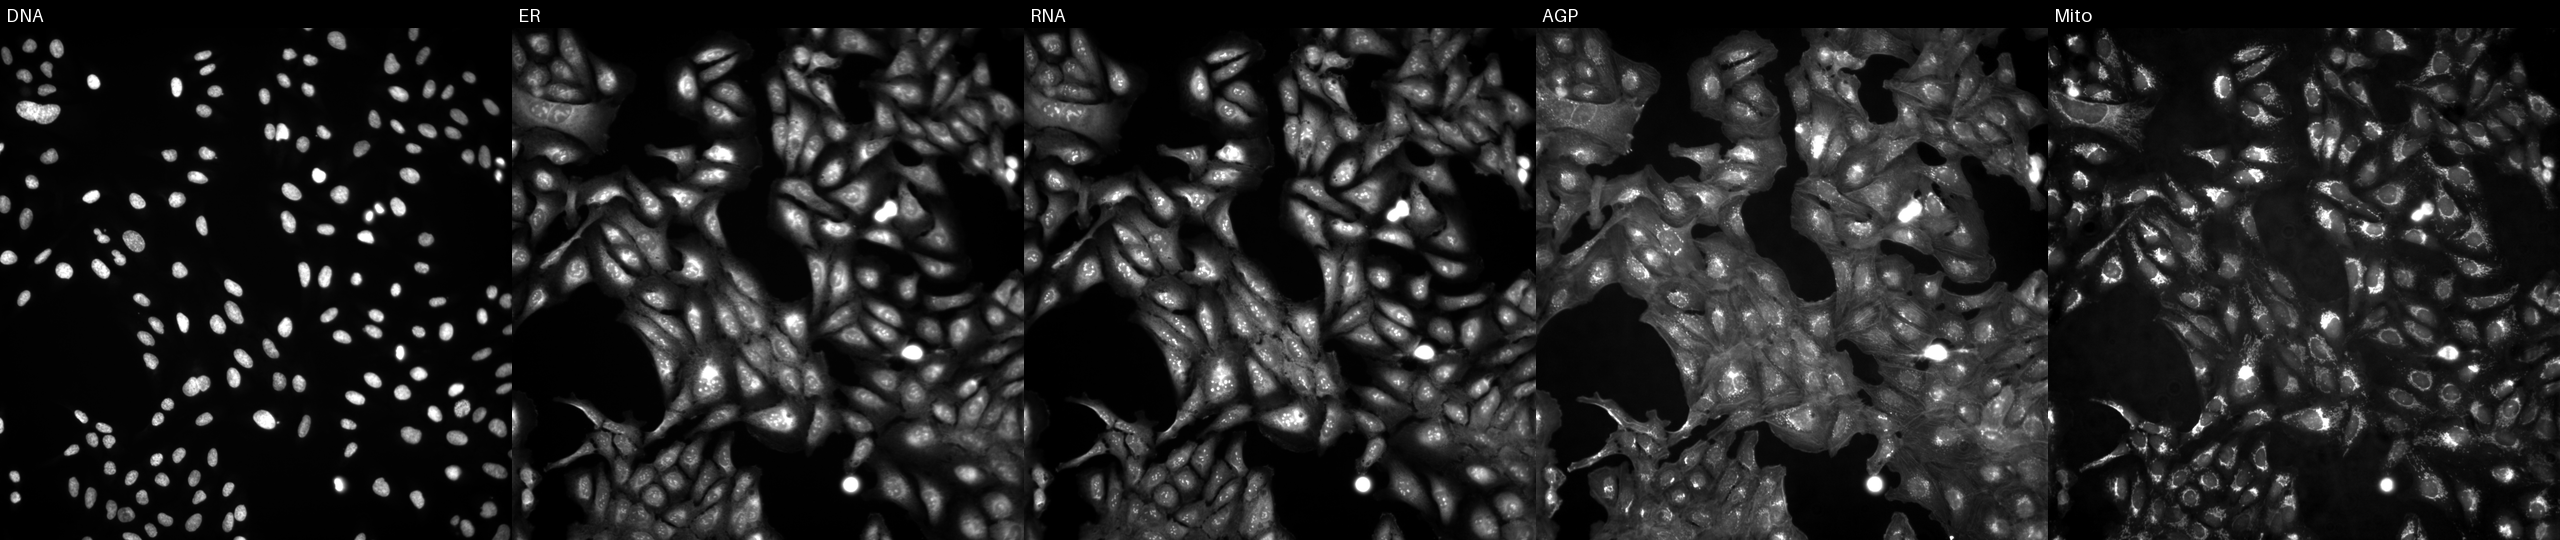
JUMP Cell Painting — ORF plate. U2OS cells untreated (empty-well control) (JUMP id JCP2022_999999). Channels (left→right): Hoechst 33342, concanavalin A, SYTO 14, phalloidin and WGA, MitoTracker. Source 4, plate BR00124793, well J18.